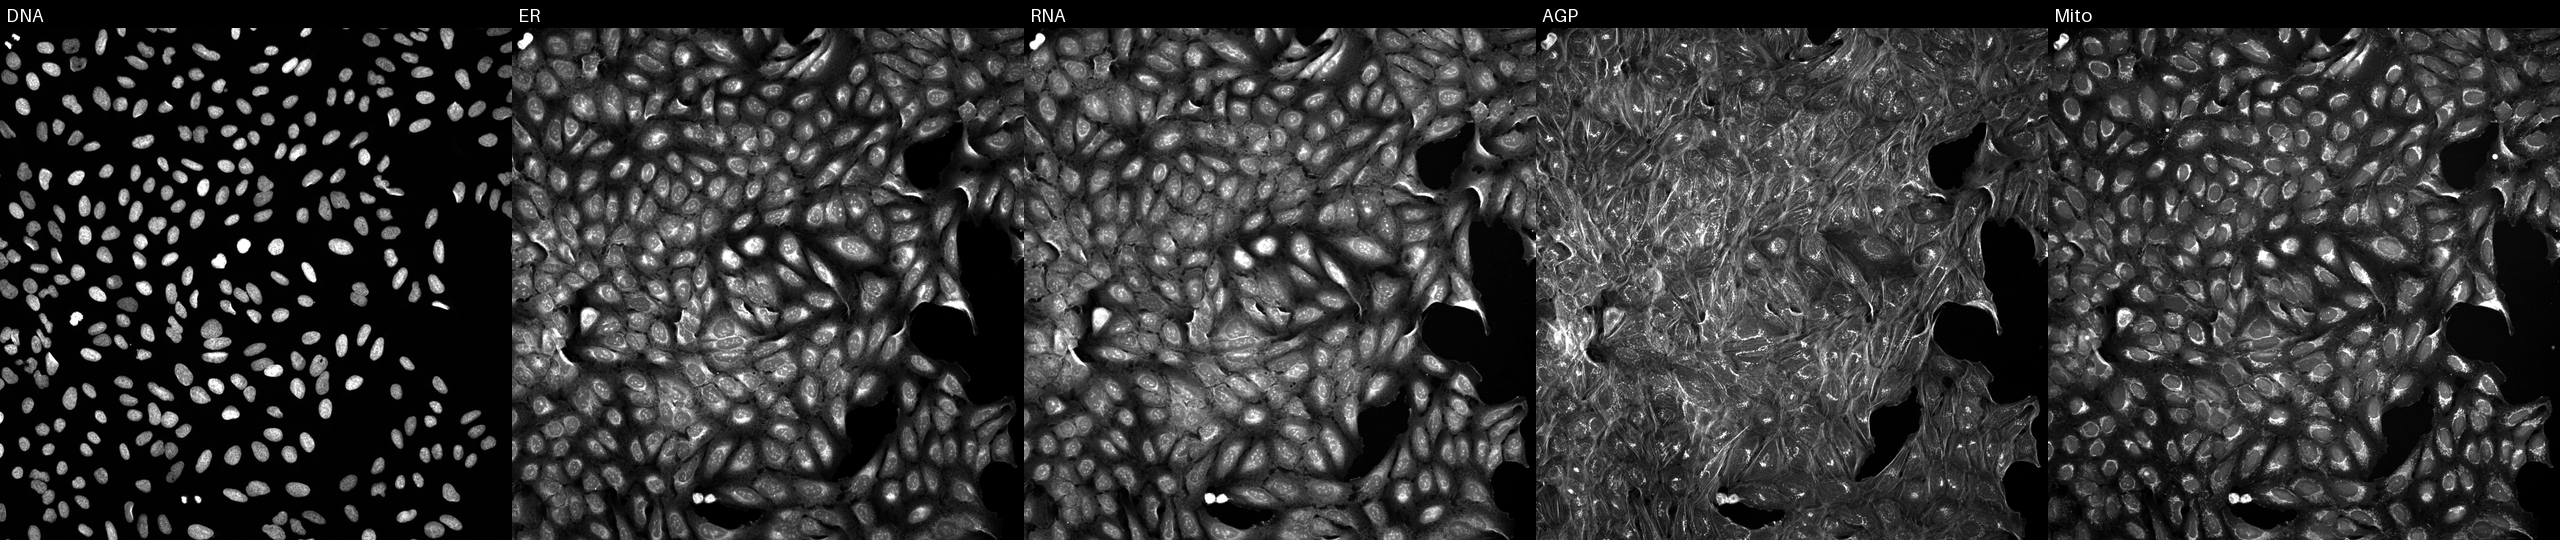
From left to right: Hoechst 33342, concanavalin A, SYTO 14, phalloidin and WGA, MitoTracker. U2OS osteosarcoma cells treated with a small-molecule compound (InChIKey XSDQTOBWRPYKKA-UHFFFAOYSA-N) (JUMP id JCP2022_105696). Cell Painting assay, JUMP-CP dataset. Source 5, plate ACPJUM051, well K11.